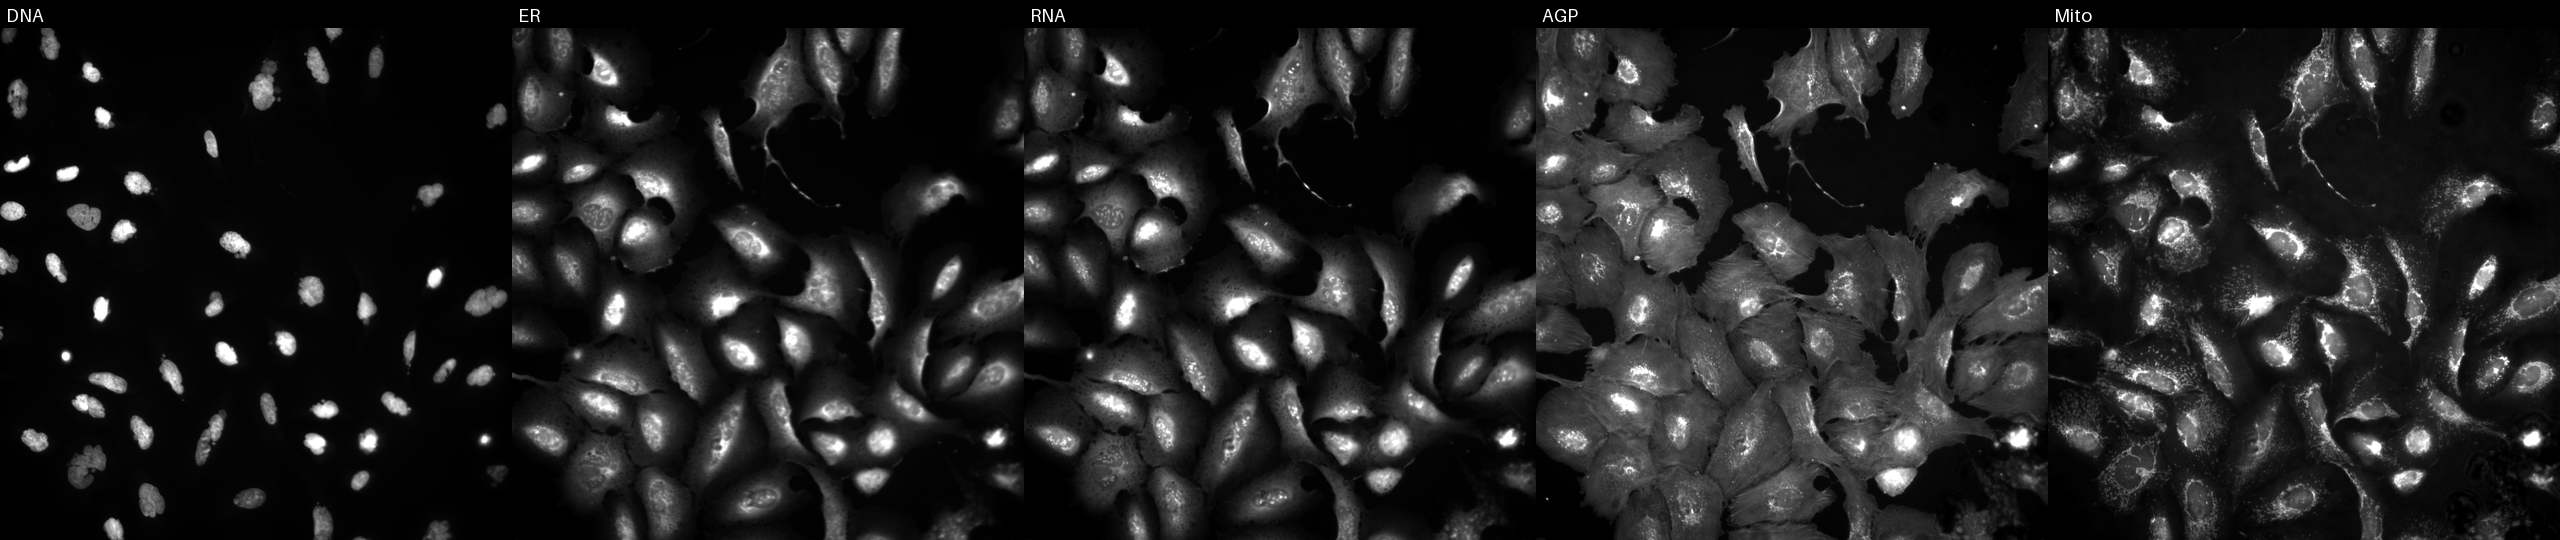
This image strip shows the five Cell Painting channels for a single field of U2OS cells exposed to the positive-control compound AMG900 (JUMP id JCP2022_037716). From left to right: DNA, ER, RNA, AGP, and Mito.